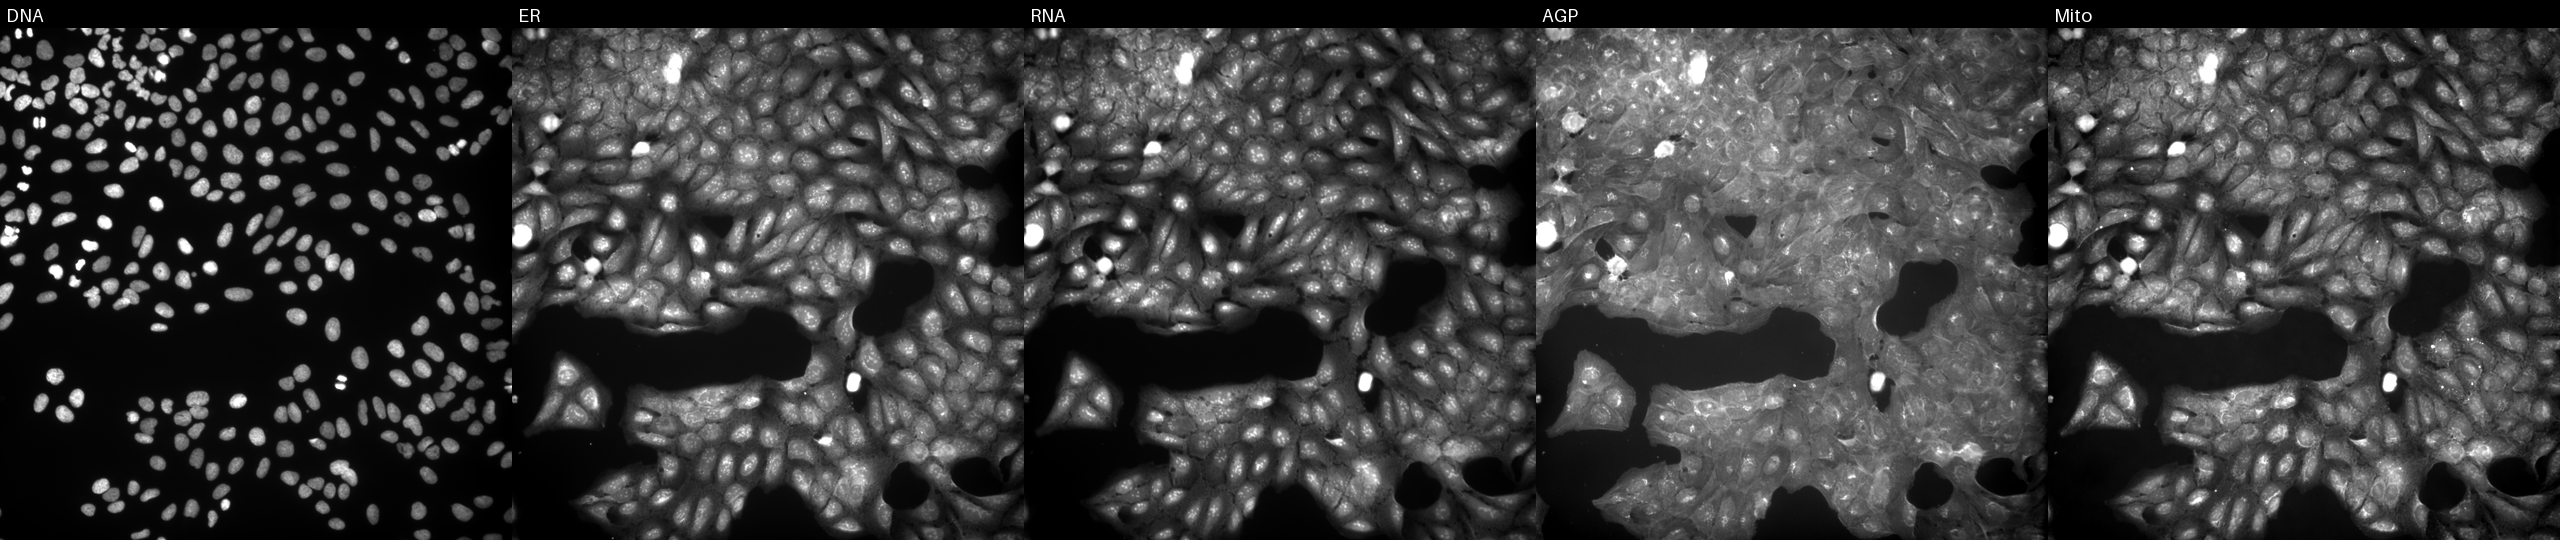
Panels show, left to right, DNA, ER, RNA, AGP, and Mito. U2OS osteosarcoma cells exposed to a small-molecule compound (JUMP id JCP2022_042224). Cell Painting assay, JUMP-CP dataset.